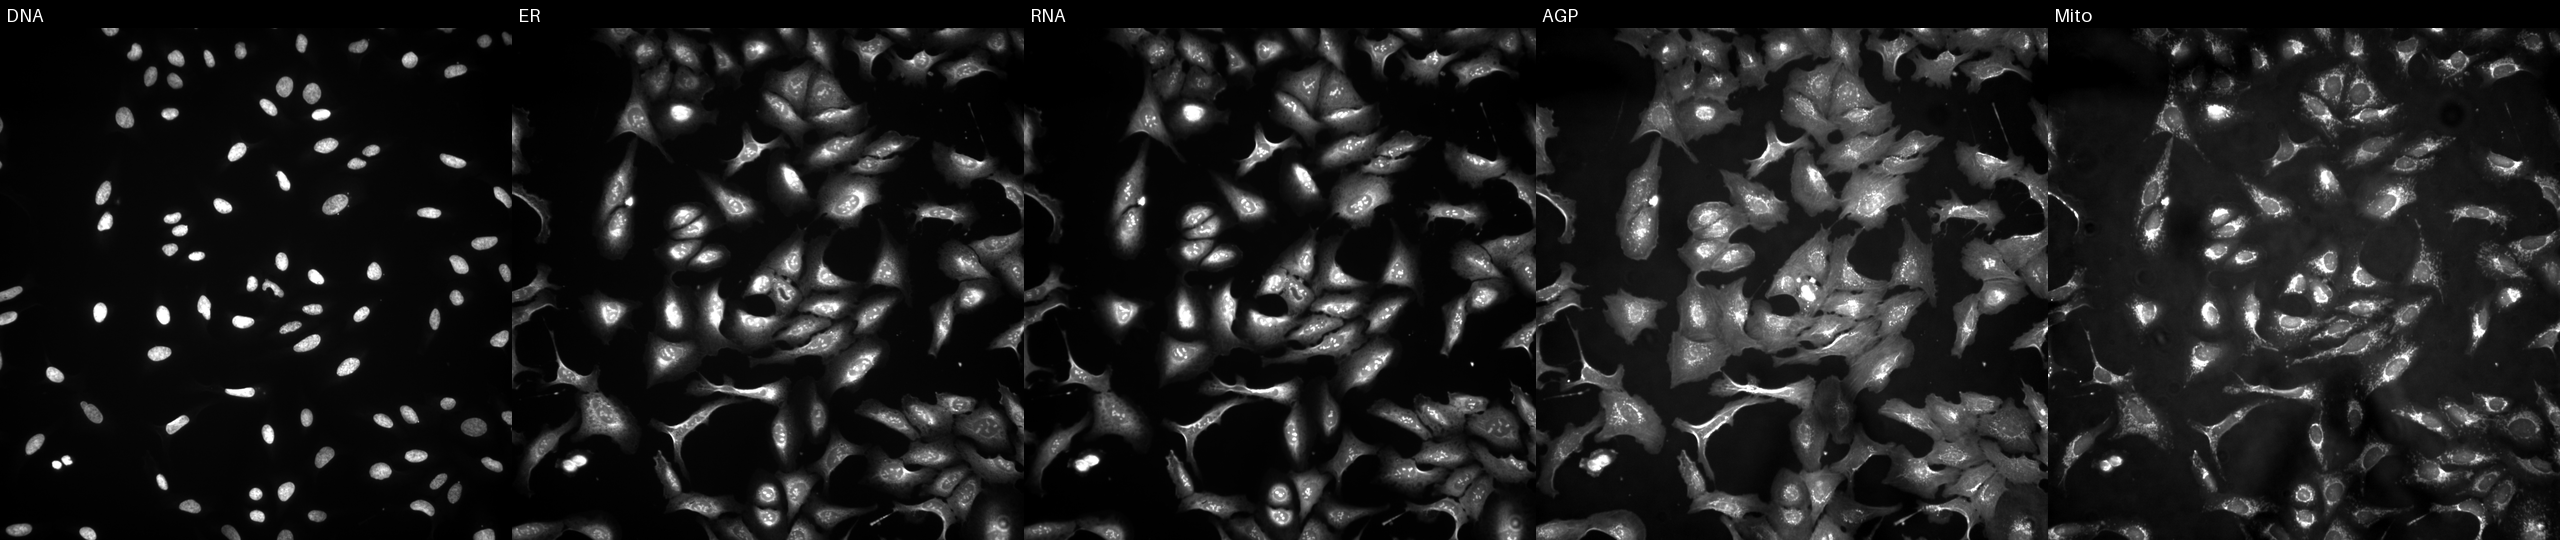
U2OS cells, Cell Painting assay, overexpressing PADI4 via ORF transduction. Channels (left→right): DNA (nuclei); ER (endoplasmic reticulum); RNA (nucleoli and cytoplasmic RNA); AGP (actin cytoskeleton, Golgi, and plasma membrane); Mito (mitochondria). Each panel is percentile-stretched 16-bit fluorescence. Source 4, plate BR00121543, well J09.